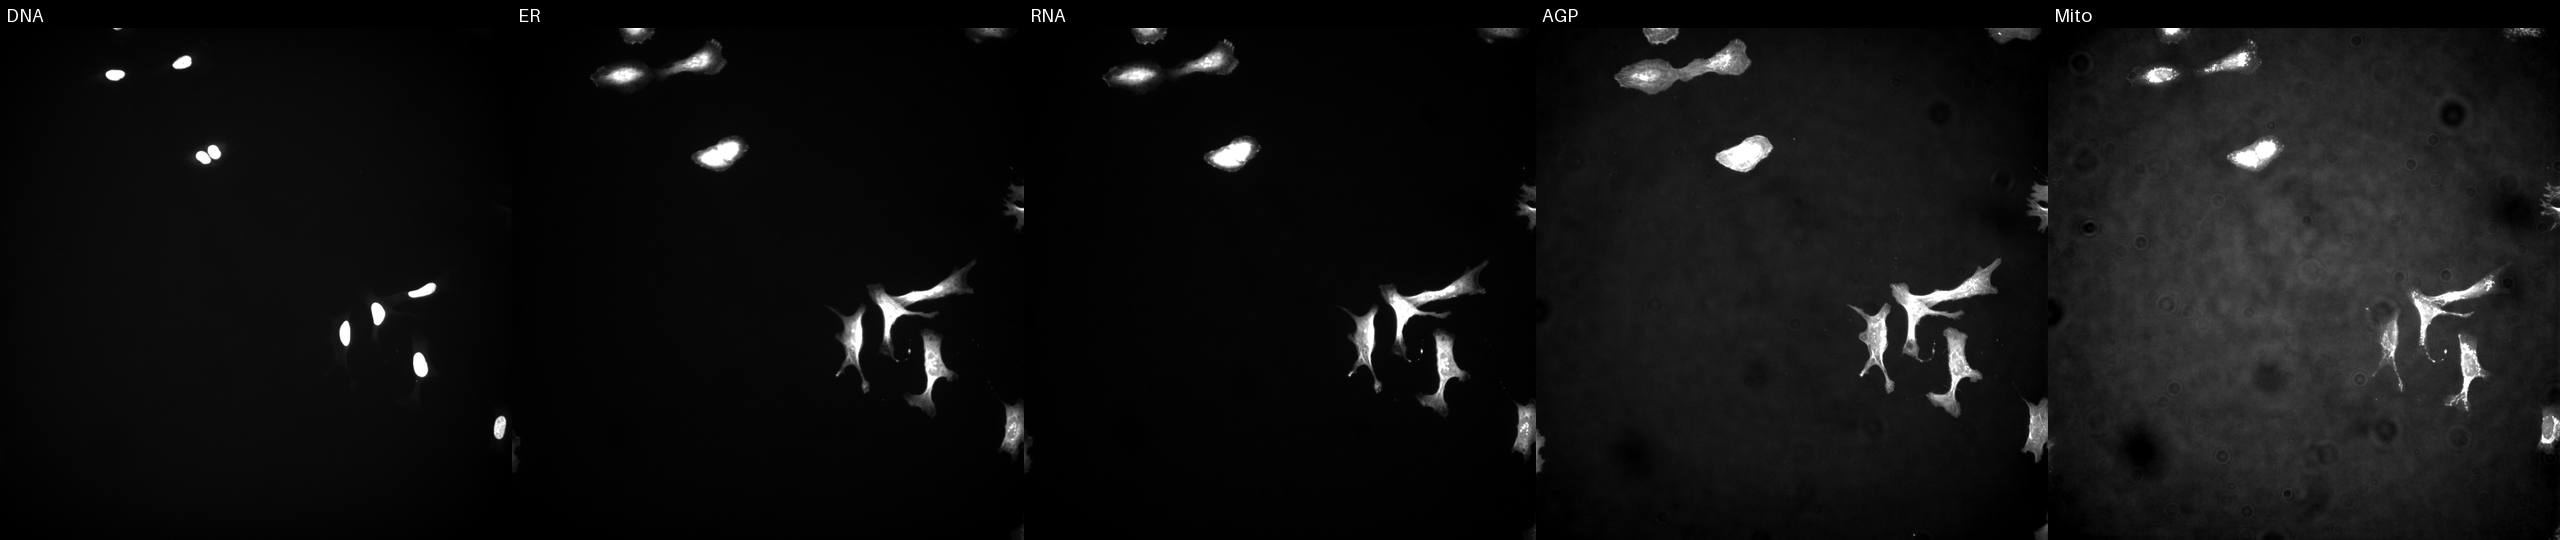
From left to right: Hoechst 33342, concanavalin A, SYTO 14, phalloidin and WGA, MitoTracker. U2OS osteosarcoma cells in an empty control well (no perturbation) (JUMP id JCP2022_999999). Cell Painting assay, JUMP-CP dataset. Source 4, plate BR00124784, well I10.